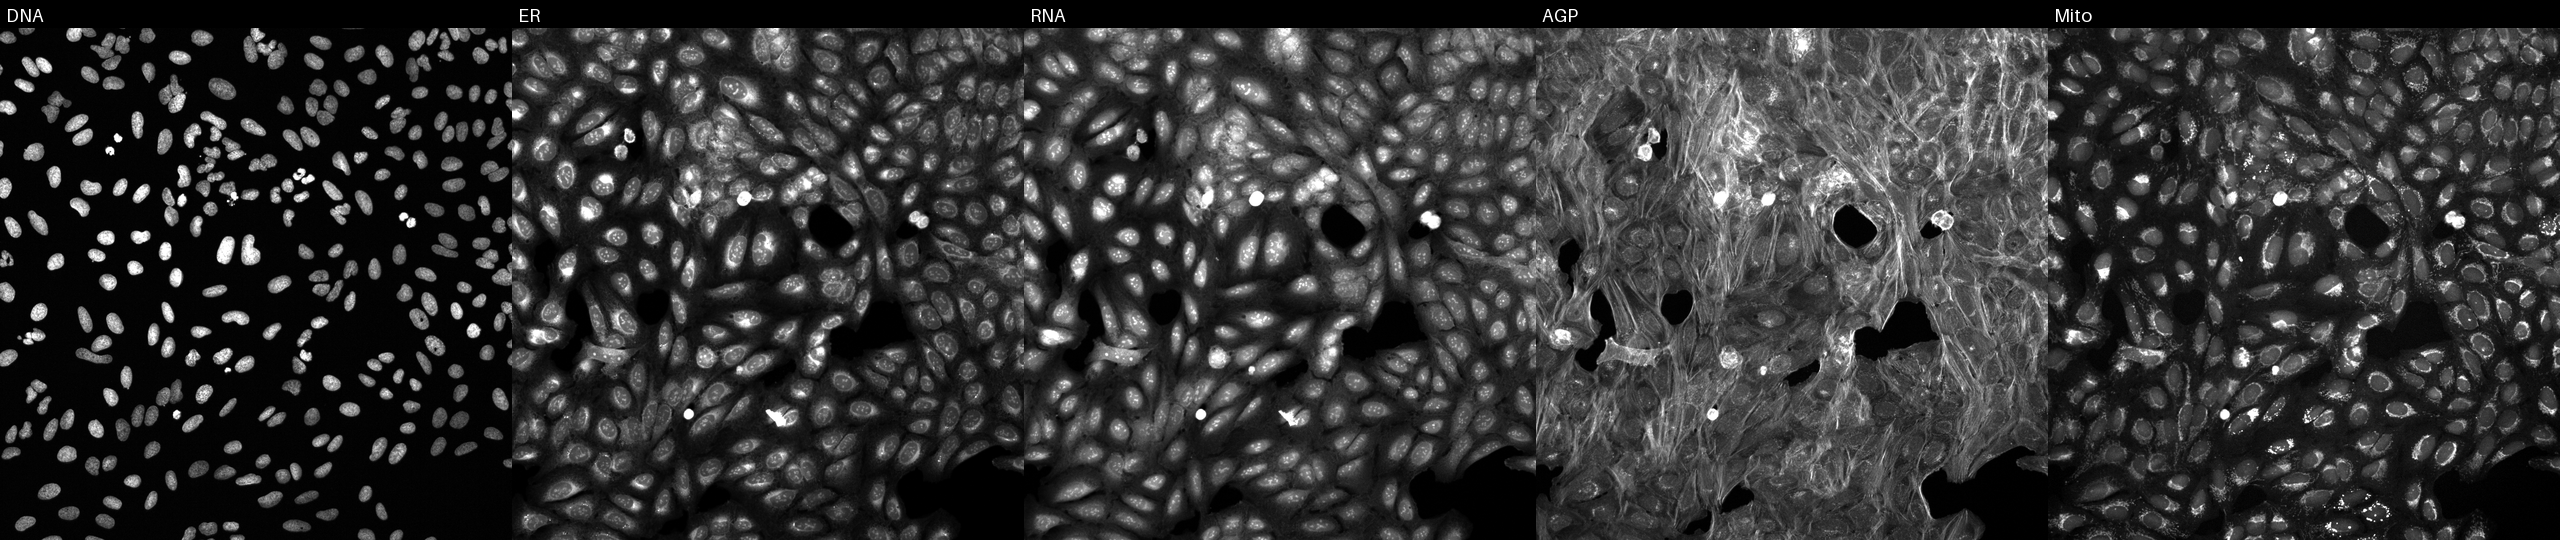
Channels (left→right): DNA (nuclei); ER (endoplasmic reticulum); RNA (nucleoli and cytoplasmic RNA); AGP (actin cytoskeleton, Golgi, and plasma membrane); Mito (mitochondria). U2OS osteosarcoma cells perturbed with a small-molecule compound (InChIKey LENZDBCJOHFCAS-UHFFFAOYSA-N) [SMILES: NC(CO)(CO)CO] (JUMP id JCP2022_048928). Cell Painting assay, JUMP-CP dataset. Source 6, plate 110000293093, well F02.